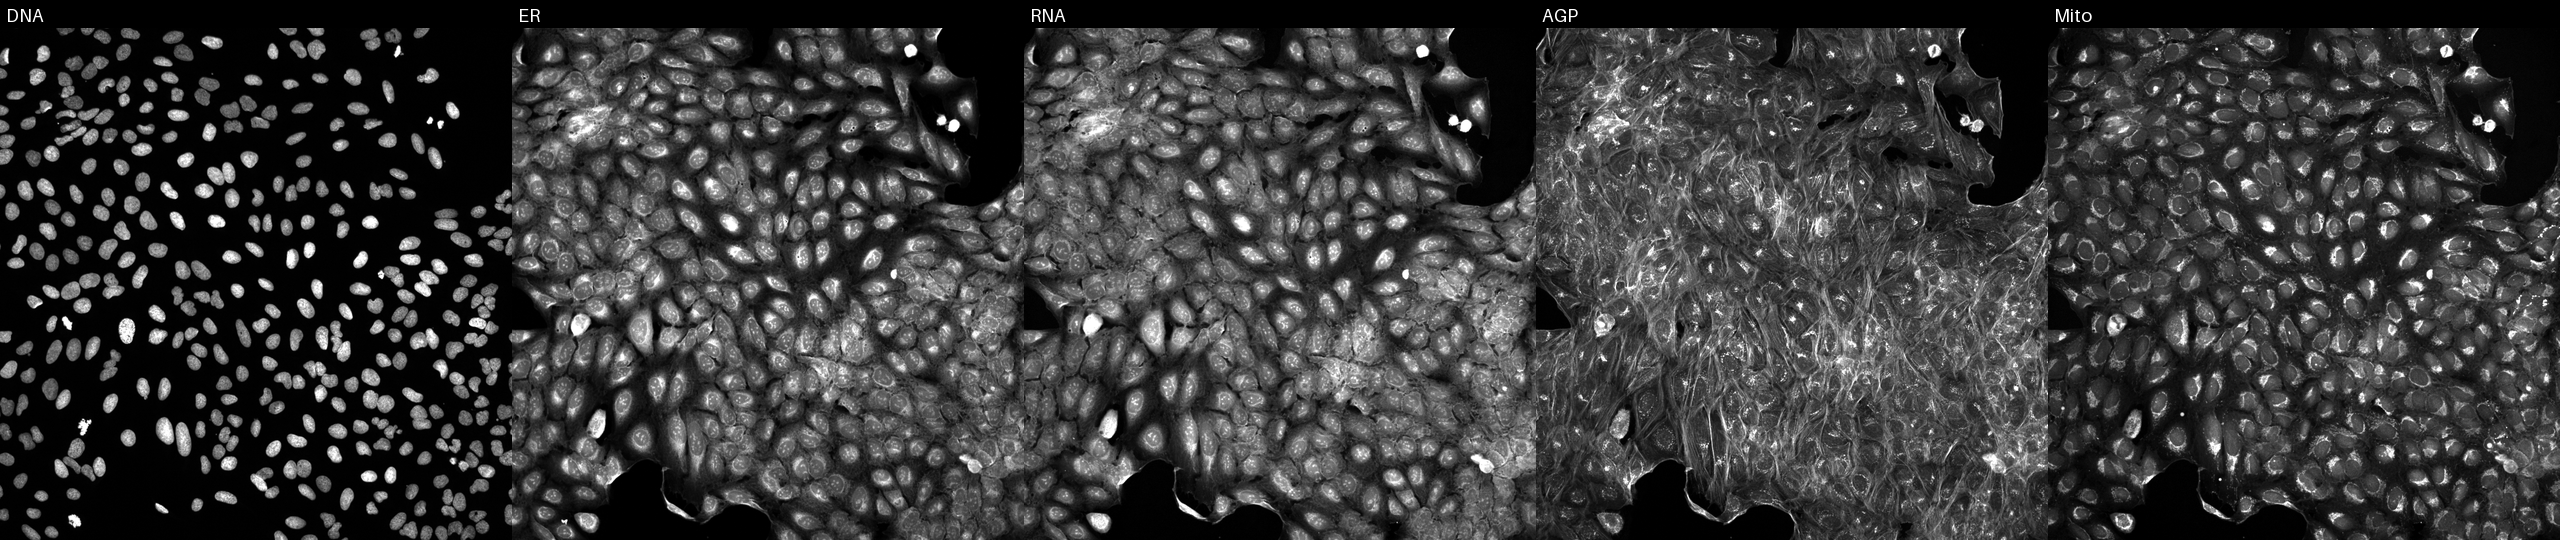
U2OS cells, Cell Painting assay, treated with DMSO vehicle only (negative control). Channels (left→right): DNA, ER, RNA, AGP, and Mito. Each panel is percentile-stretched 16-bit fluorescence. Source 5, plate ACPJUM051, well G16.